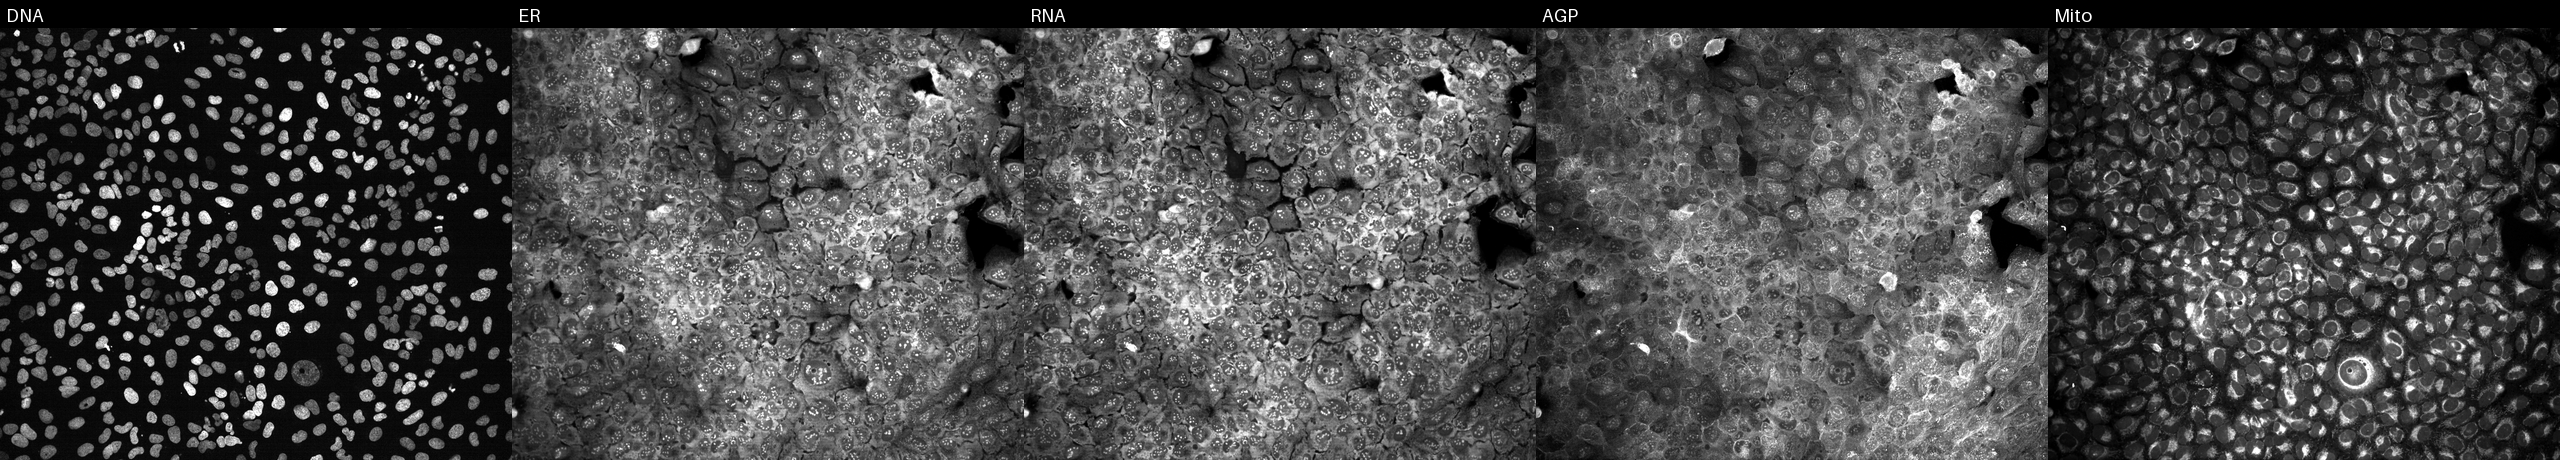
Five-channel Cell Painting image of U2OS cells with NUBP1 knocked out by CRISPR (JUMP id JCP2022_804738). Channels (left→right): DNA (nuclei); ER (endoplasmic reticulum); RNA (nucleoli and cytoplasmic RNA); AGP (actin cytoskeleton, Golgi, and plasma membrane); Mito (mitochondria).